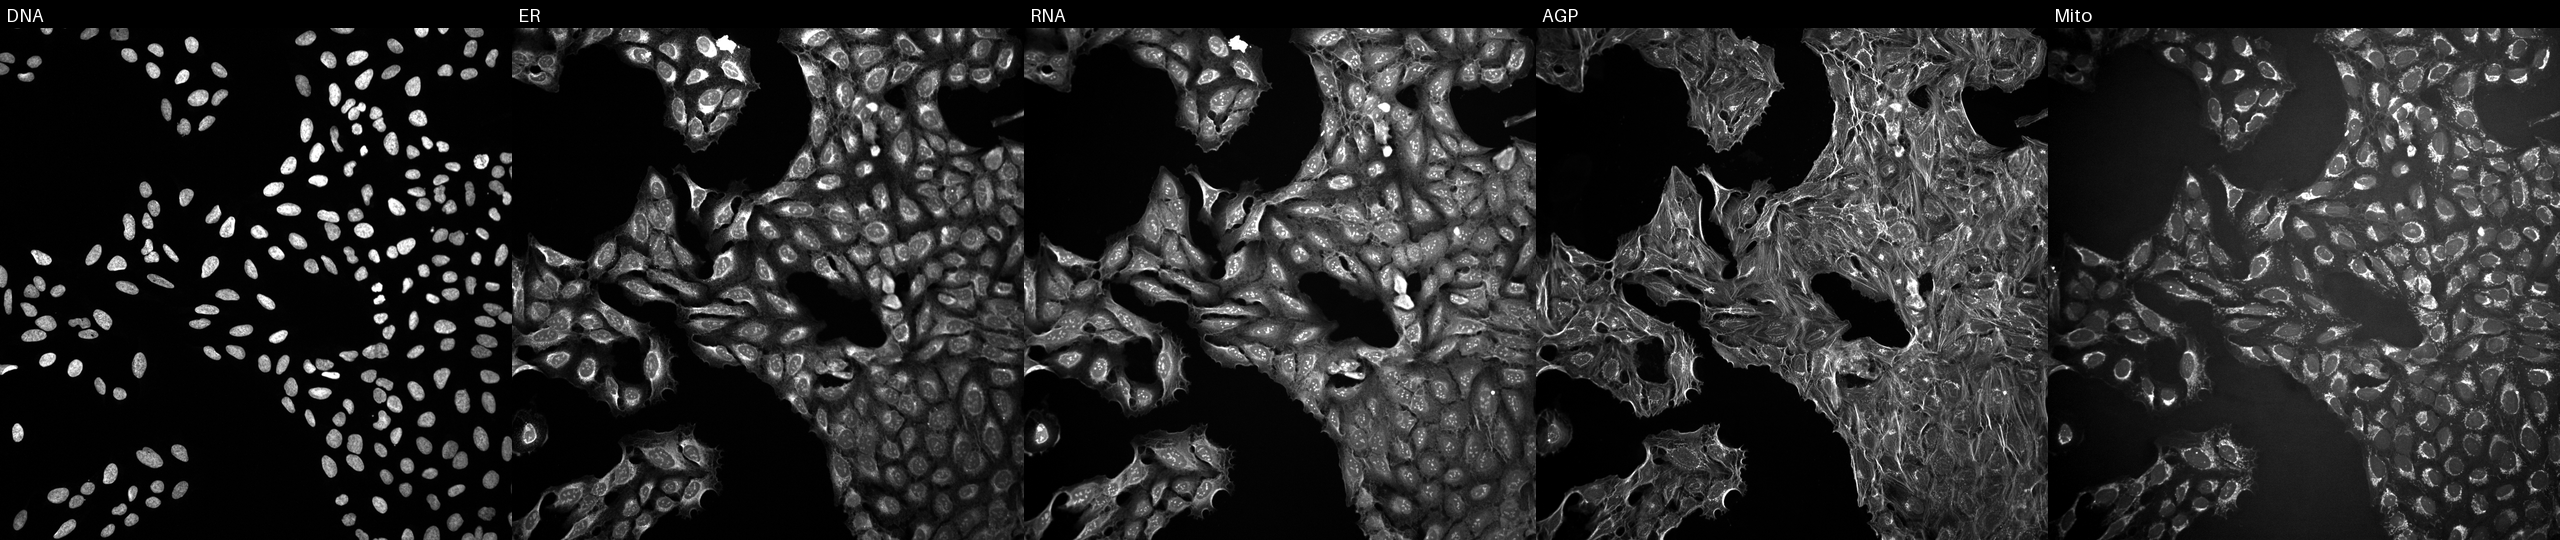
U2OS cells, Cell Painting assay, exposed to a small-molecule compound (InChIKey LZAUMTRICGTLTH-UHFFFAOYSA-N). The five panels, left to right, show DNA (nuclei); ER (endoplasmic reticulum); RNA (nucleoli and cytoplasmic RNA); AGP (actin cytoskeleton, Golgi, and plasma membrane); Mito (mitochondria). Each panel is percentile-stretched 16-bit fluorescence. Source 10, plate Dest210531-152324, well O10.